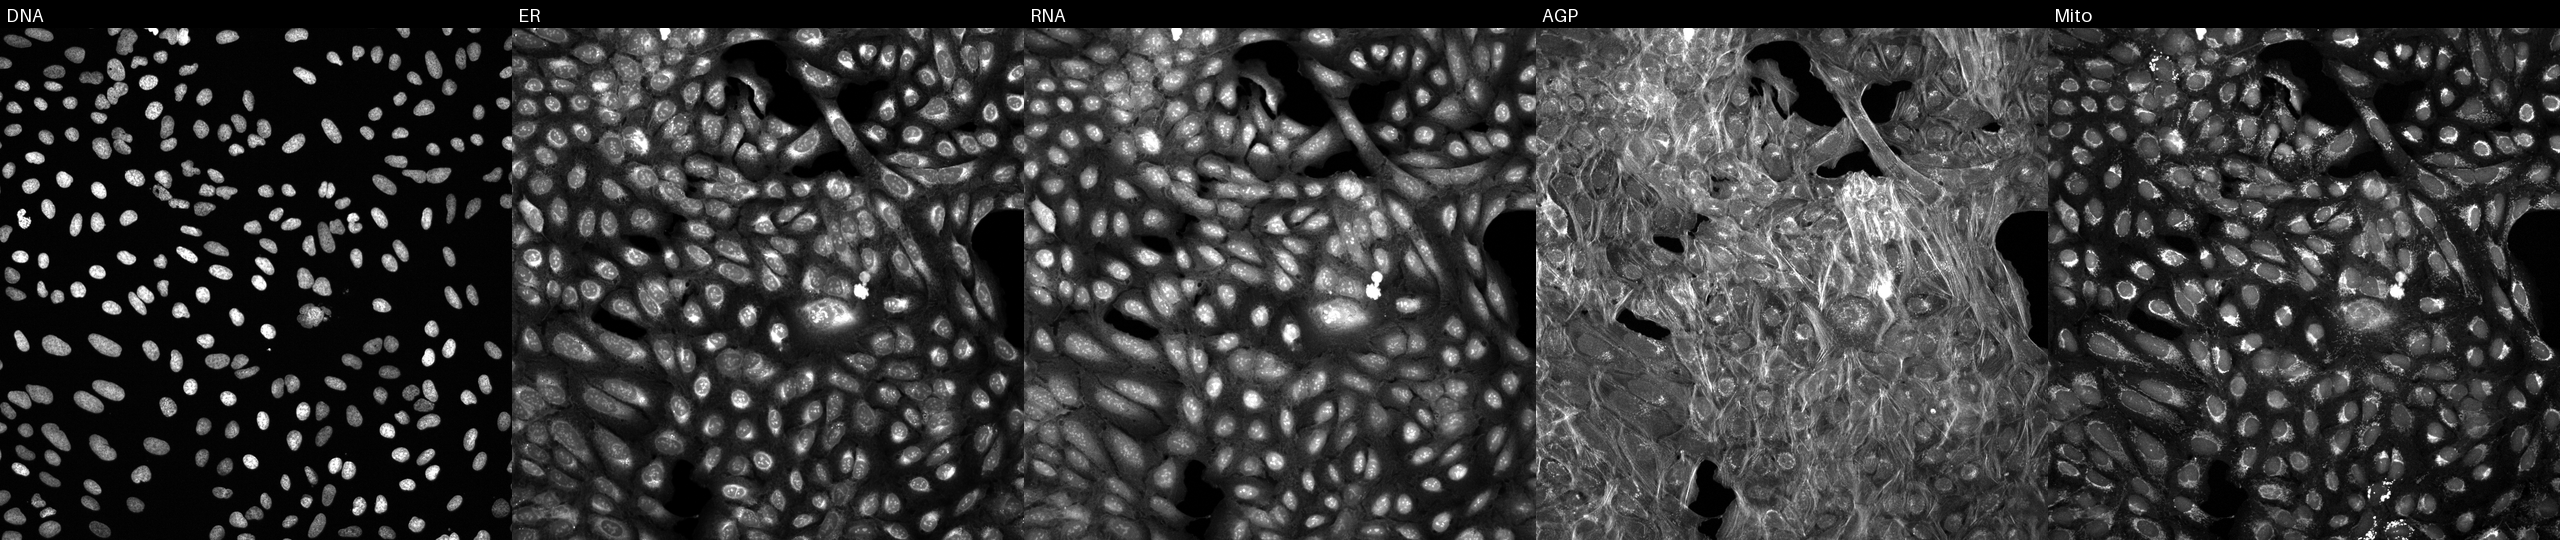
U2OS cells, Cell Painting assay, perturbed with a small-molecule compound (InChIKey TYNLGDBUJLVSMA-UHFFFAOYSA-N) (JUMP id JCP2022_087562). From left to right: DNA, ER, RNA, AGP, and Mito. Each panel is percentile-stretched 16-bit fluorescence.